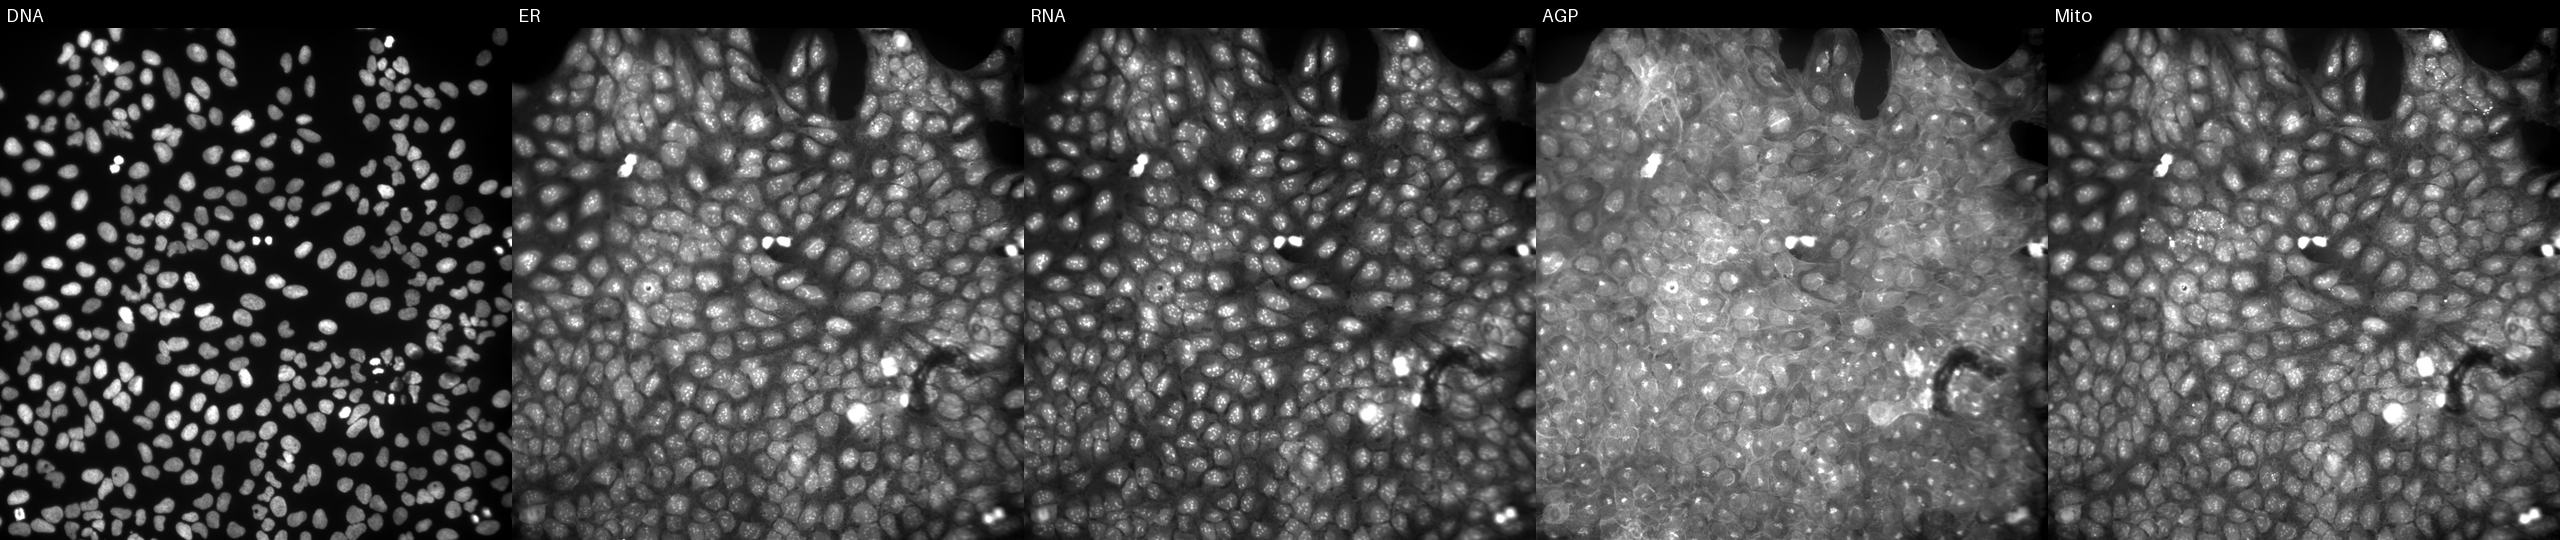
High-content fluorescence microscopy (Cell Painting). Cell line: U2OS. Perturbation: perturbed with a small-molecule compound. Channels (left→right): DNA (nuclei); ER (endoplasmic reticulum); RNA (nucleoli and cytoplasmic RNA); AGP (actin cytoskeleton, Golgi, and plasma membrane); Mito (mitochondria).